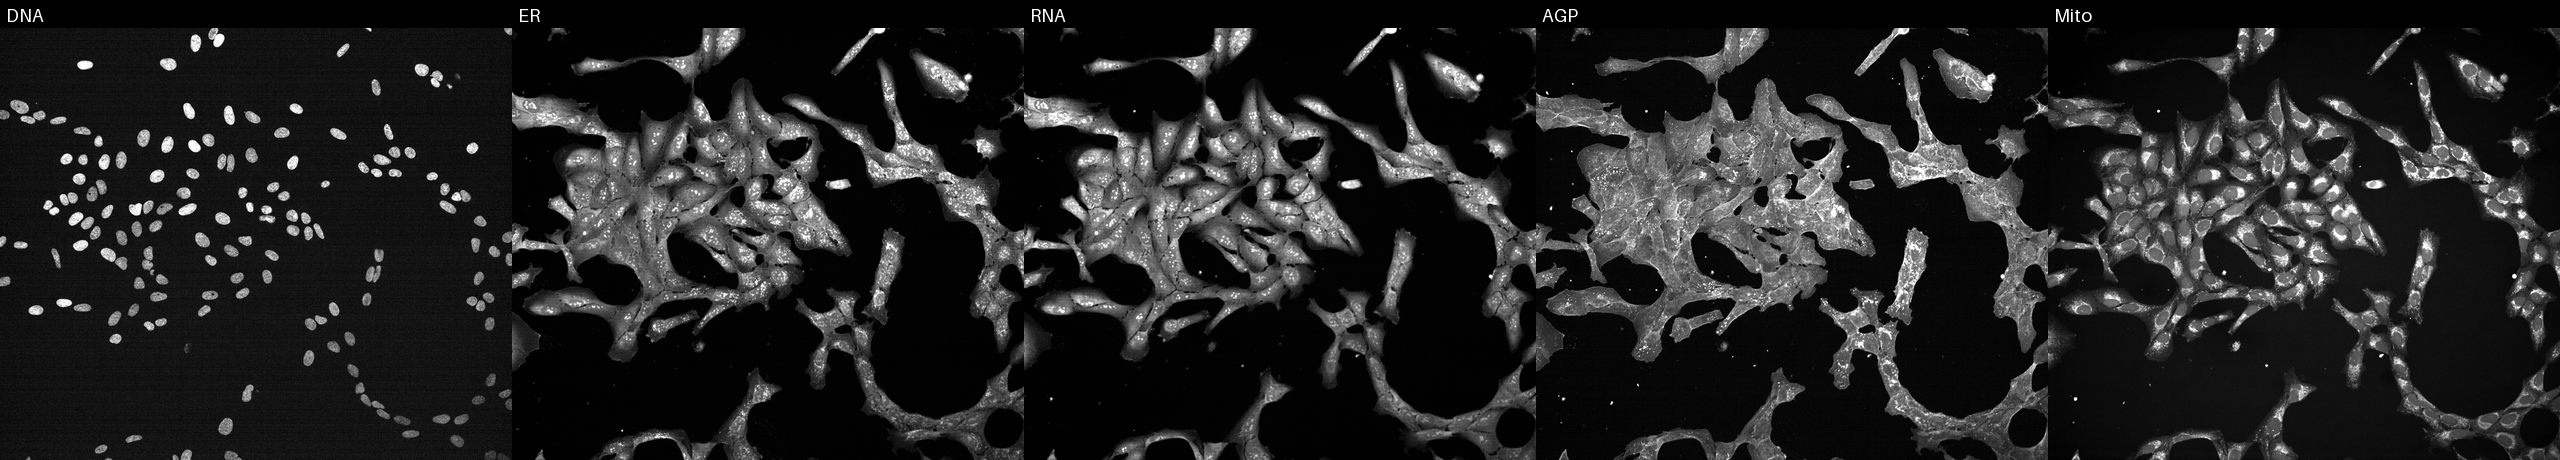
JUMP Cell Painting — TARGET2 plate. U2OS cells treated with a small-molecule compound (InChIKey NUIKTBLZSPQGCP-UHFFFAOYSA-N) [SMILES: CCOc1ccc(-c2nc(-c3cccc4c3CCC4NCCO)no2)cc1OCC]. Panels show, left to right, Hoechst 33342, concanavalin A, SYTO 14, phalloidin and WGA, MitoTracker.